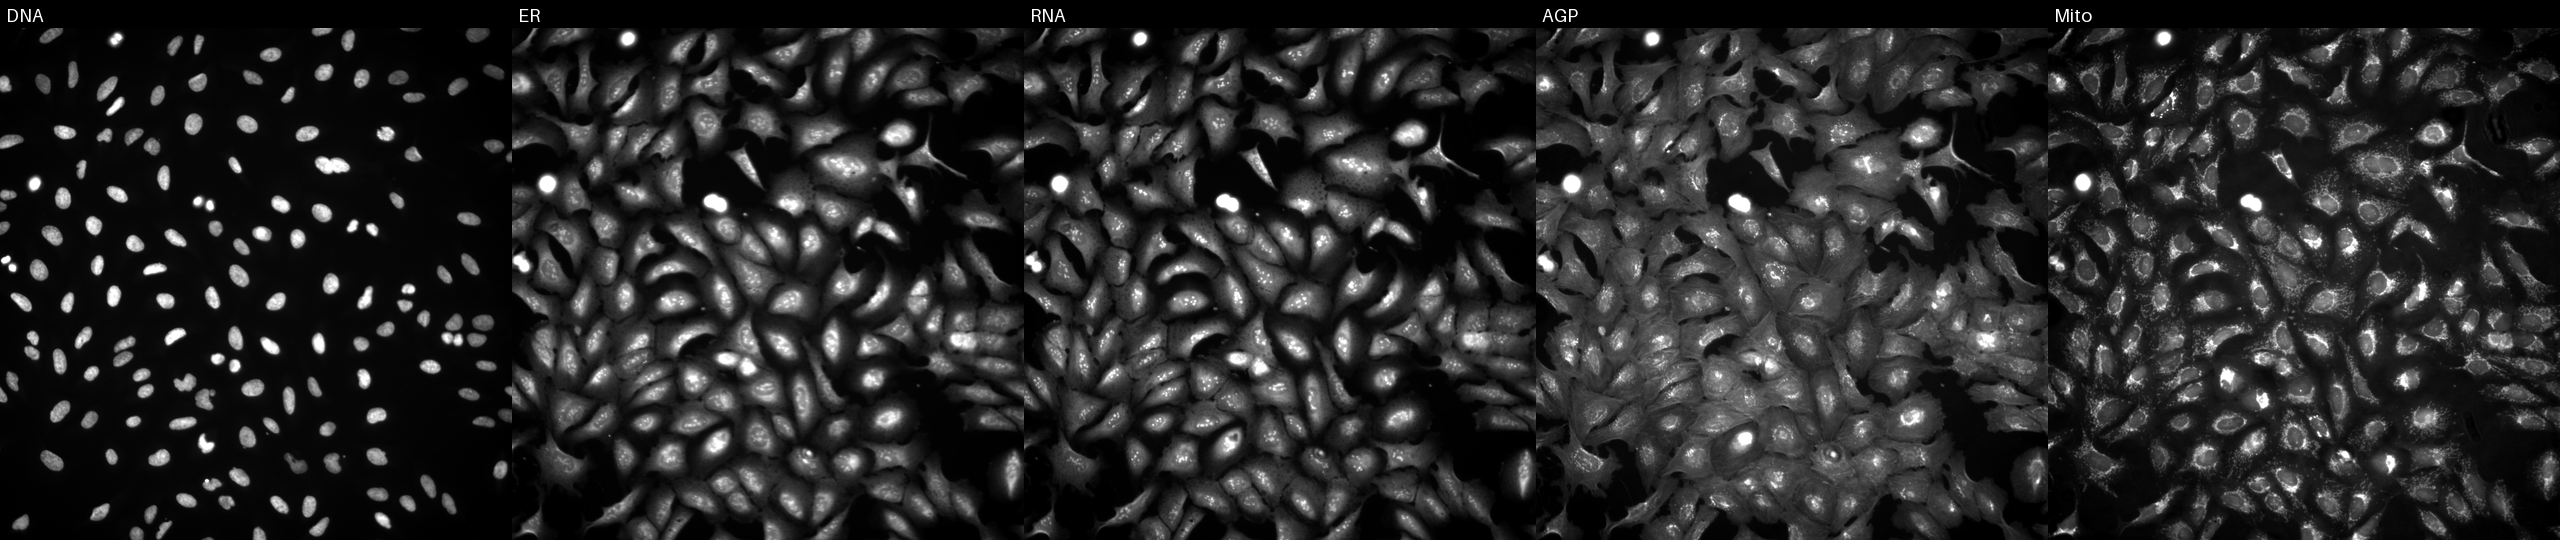
High-content fluorescence microscopy (Cell Painting). Cell line: U2OS. Perturbation: transduced with an ORF construct for DZANK1 (JUMP id JCP2022_911358). The five panels, left to right, show Hoechst 33342, concanavalin A, SYTO 14, phalloidin and WGA, MitoTracker.